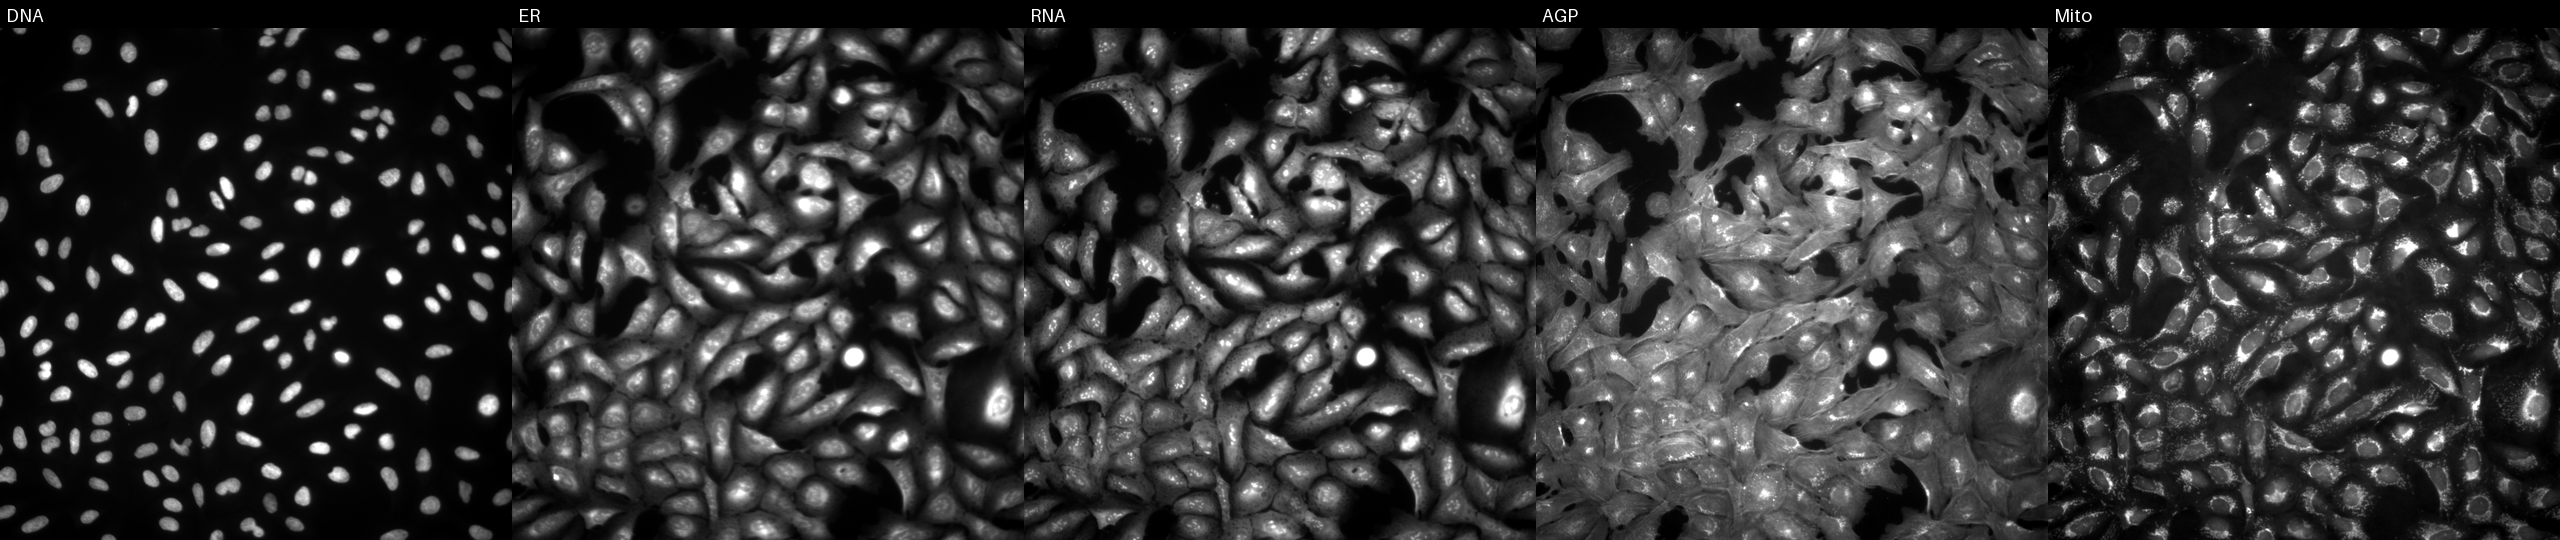
Five-channel Cell Painting image of U2OS cells overexpressing CNTFR via ORF transduction. The five panels, left to right, show DNA, ER, RNA, AGP, and Mito.